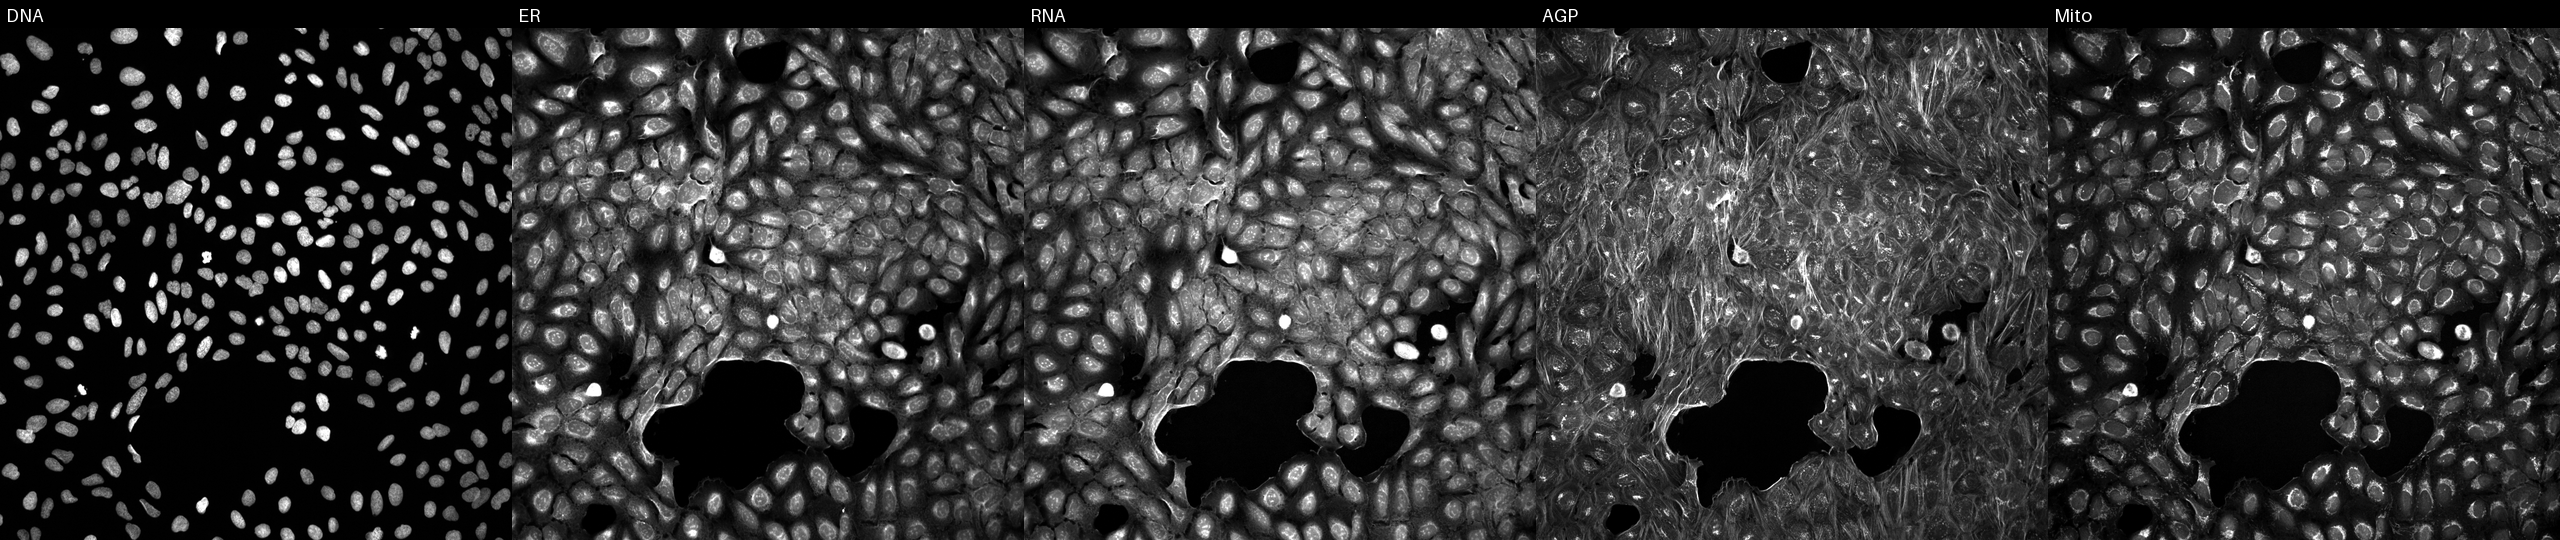
Five-channel Cell Painting image of U2OS cells treated with DMSO vehicle only (negative control). Panels show, left to right, Hoechst 33342, concanavalin A, SYTO 14, phalloidin and WGA, MitoTracker.